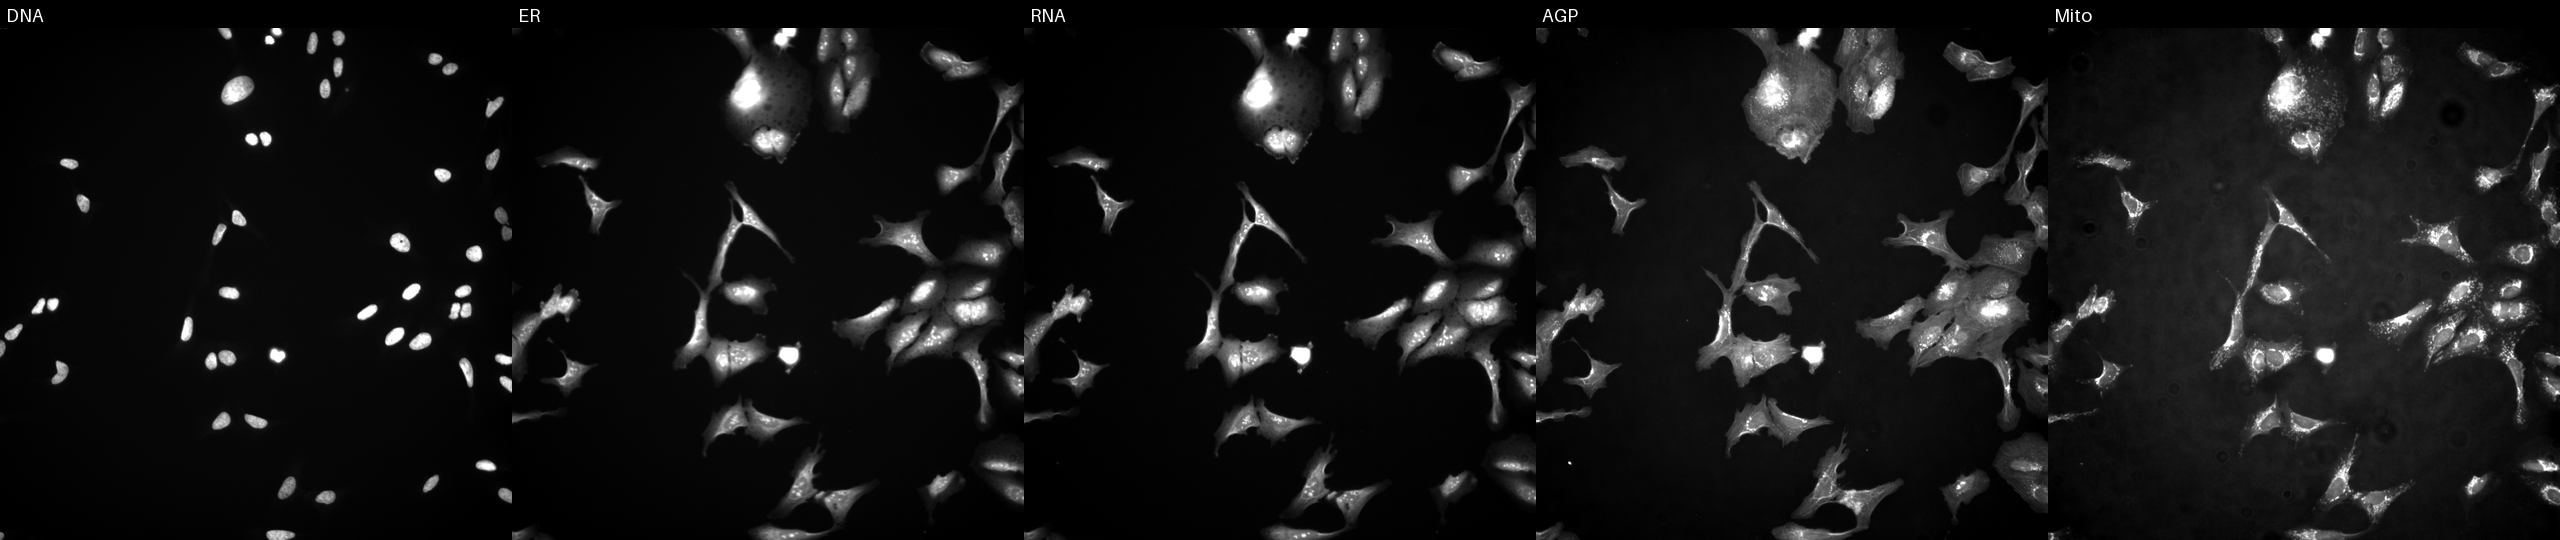
This image strip shows the five Cell Painting channels for a single field of U2OS cells in an empty control well (no perturbation) (JUMP id JCP2022_999999). From left to right: DNA (nuclei); ER (endoplasmic reticulum); RNA (nucleoli and cytoplasmic RNA); AGP (actin cytoskeleton, Golgi, and plasma membrane); Mito (mitochondria). Source 4, plate BR00117035, well K24.